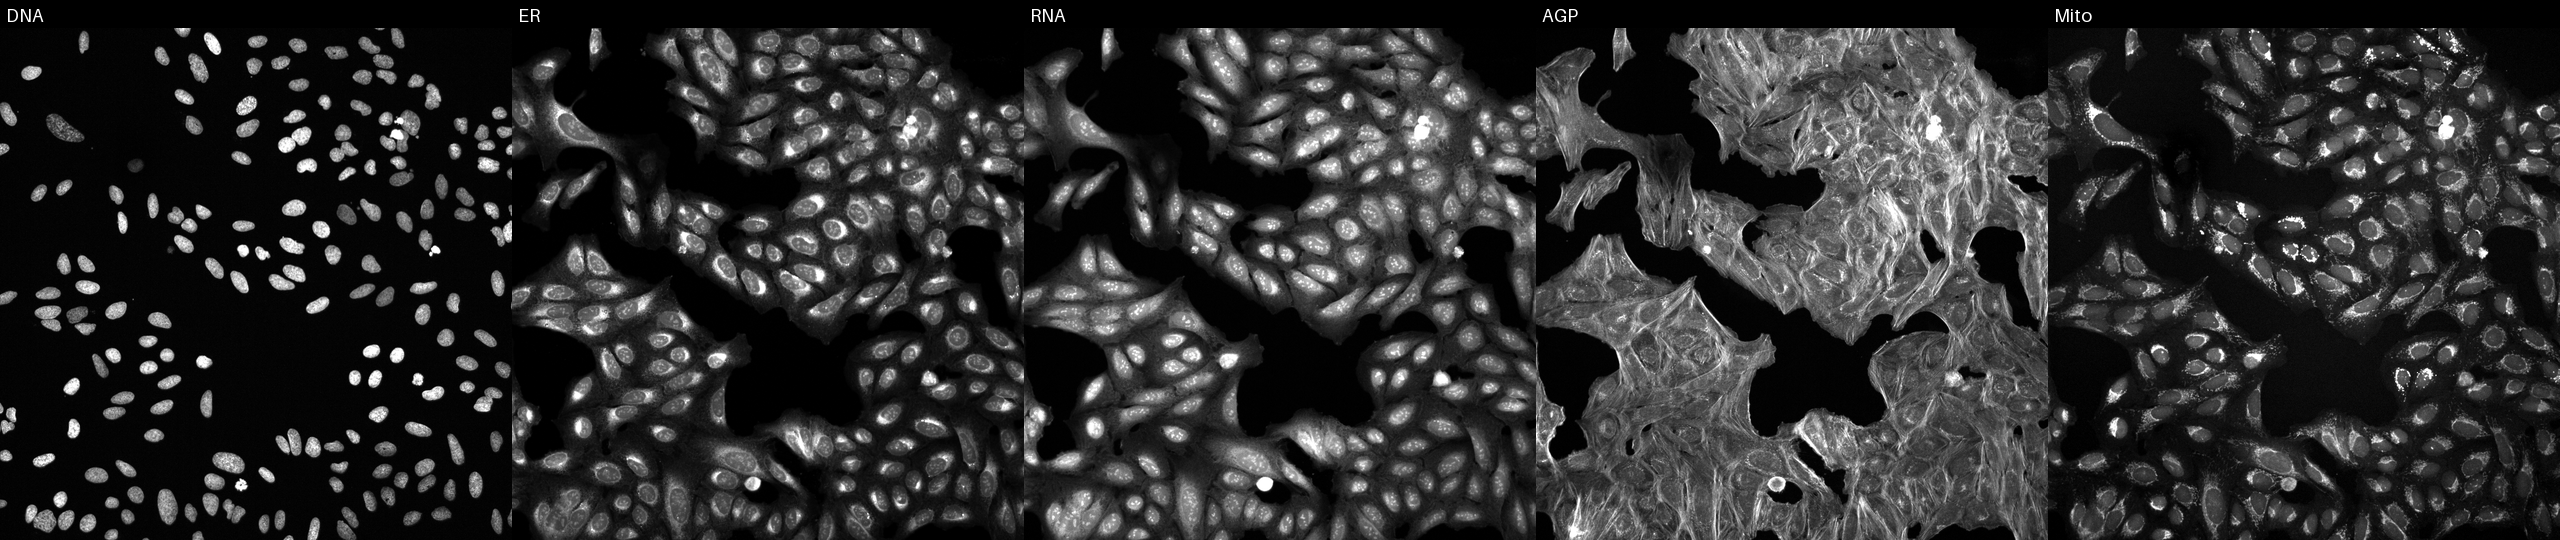
U2OS cells, Cell Painting assay, treated with a small-molecule compound (InChIKey CHNGXXFGAVLCEY-UHFFFAOYSA-N) (JUMP id JCP2022_011171). From left to right: DNA (nuclei); ER (endoplasmic reticulum); RNA (nucleoli and cytoplasmic RNA); AGP (actin cytoskeleton, Golgi, and plasma membrane); Mito (mitochondria). Each panel is percentile-stretched 16-bit fluorescence.